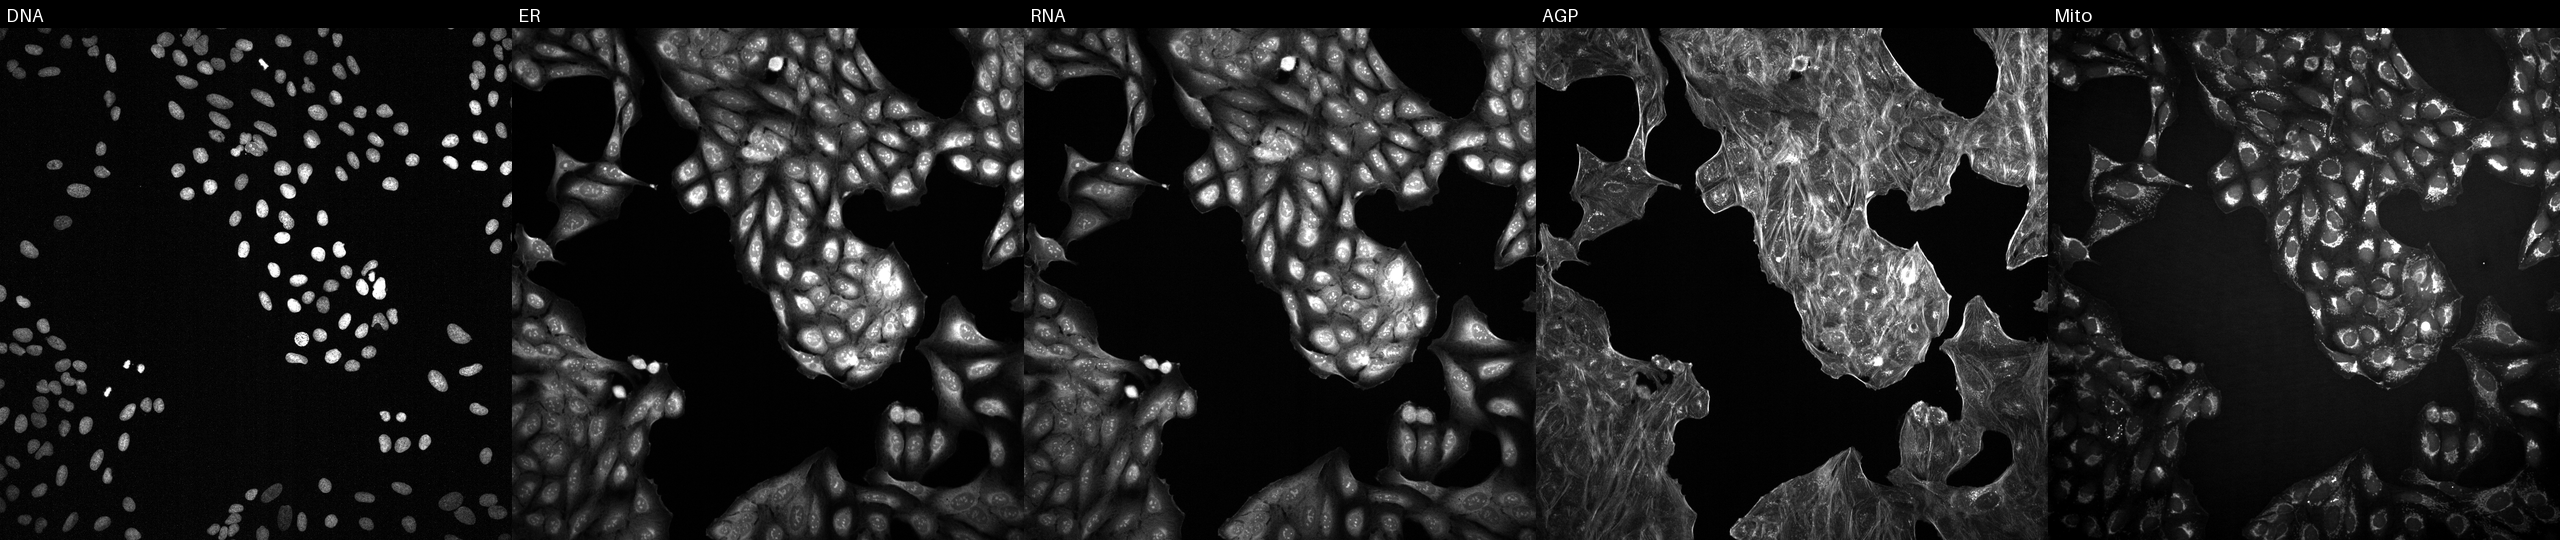
Five-channel Cell Painting image of U2OS cells treated with a small-molecule compound. From left to right: Hoechst 33342, concanavalin A, SYTO 14, phalloidin and WGA, MitoTracker. Source 2, plate 1053599503, well L14.